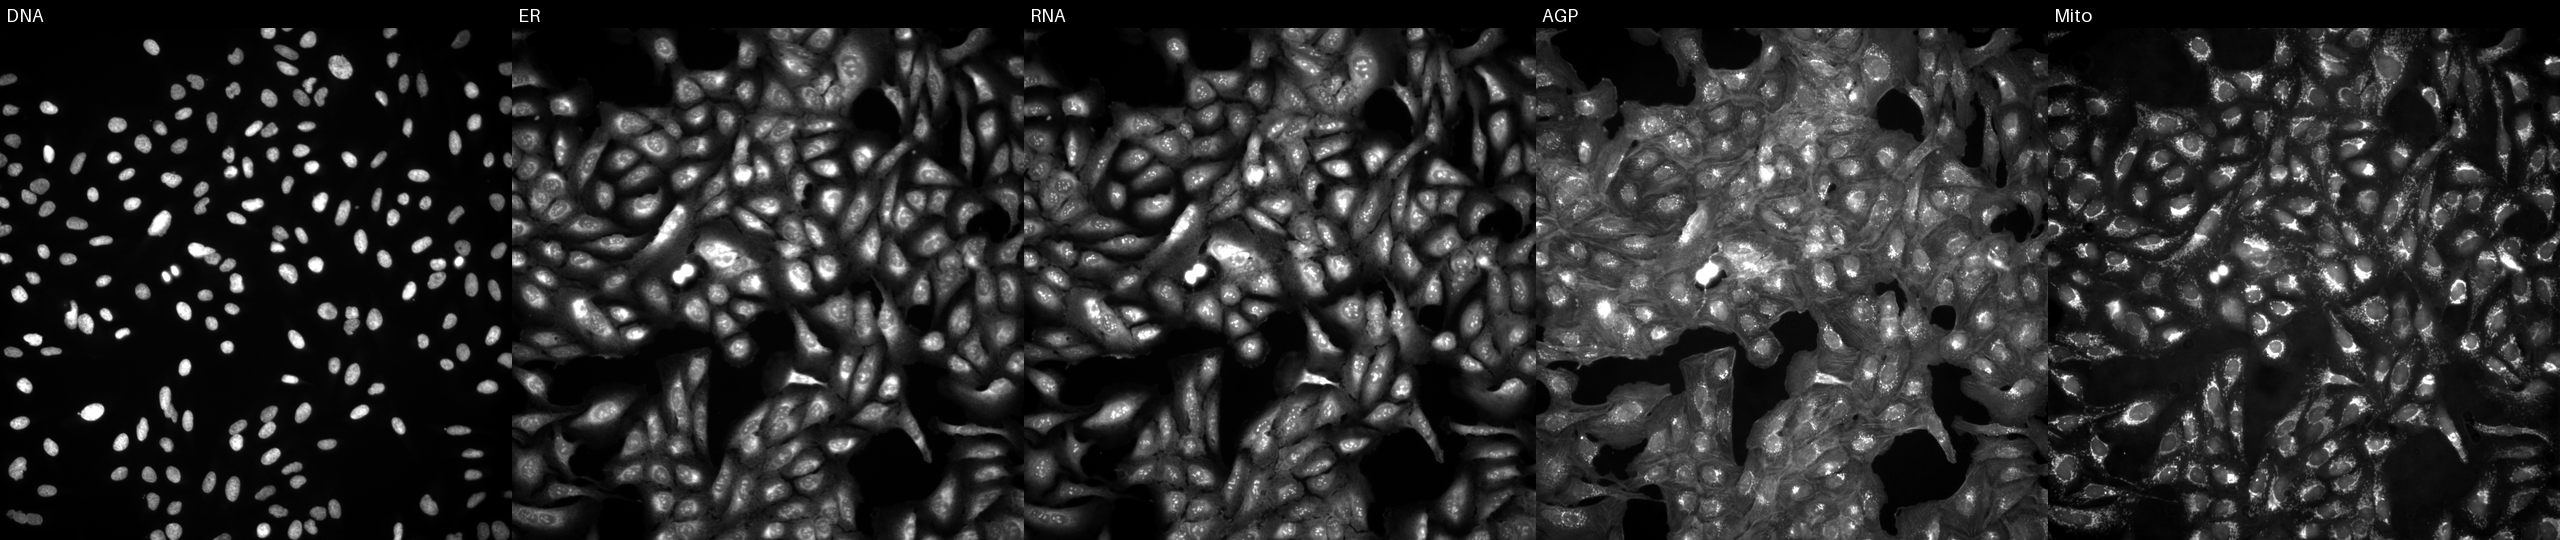
Five-channel Cell Painting image of U2OS cells in an empty control well (no perturbation) (JUMP id JCP2022_999999). Panels show, left to right, DNA, ER, RNA, AGP, and Mito. Source 4, plate BR00124793, well A13.